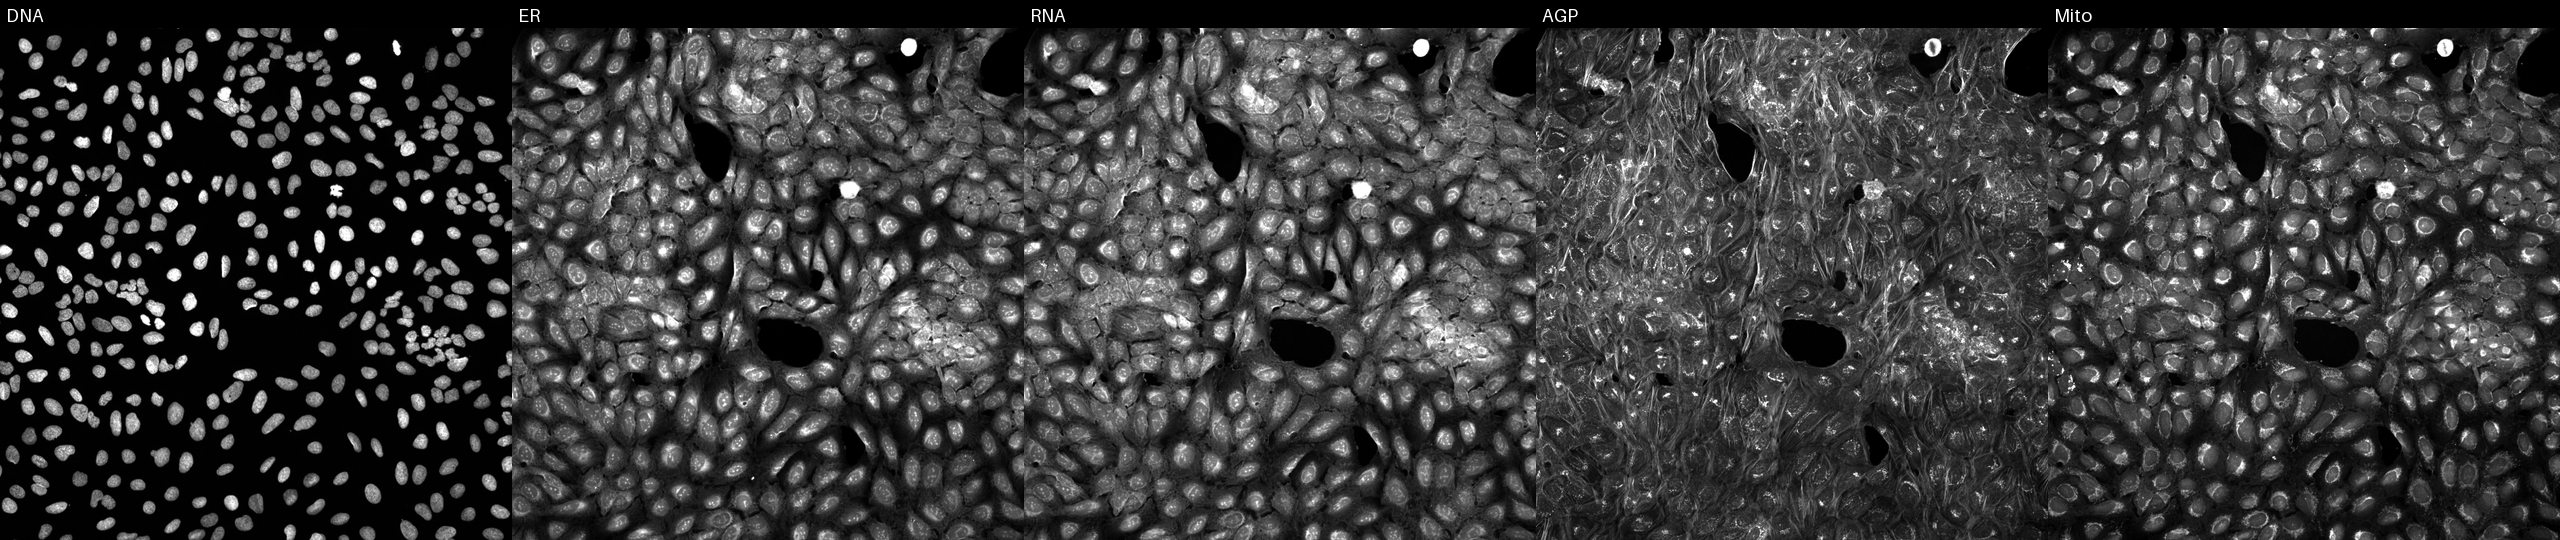
Panels show, left to right, DNA (nuclei); ER (endoplasmic reticulum); RNA (nucleoli and cytoplasmic RNA); AGP (actin cytoskeleton, Golgi, and plasma membrane); Mito (mitochondria). U2OS osteosarcoma cells perturbed with a small-molecule compound. Cell Painting assay, JUMP-CP dataset.